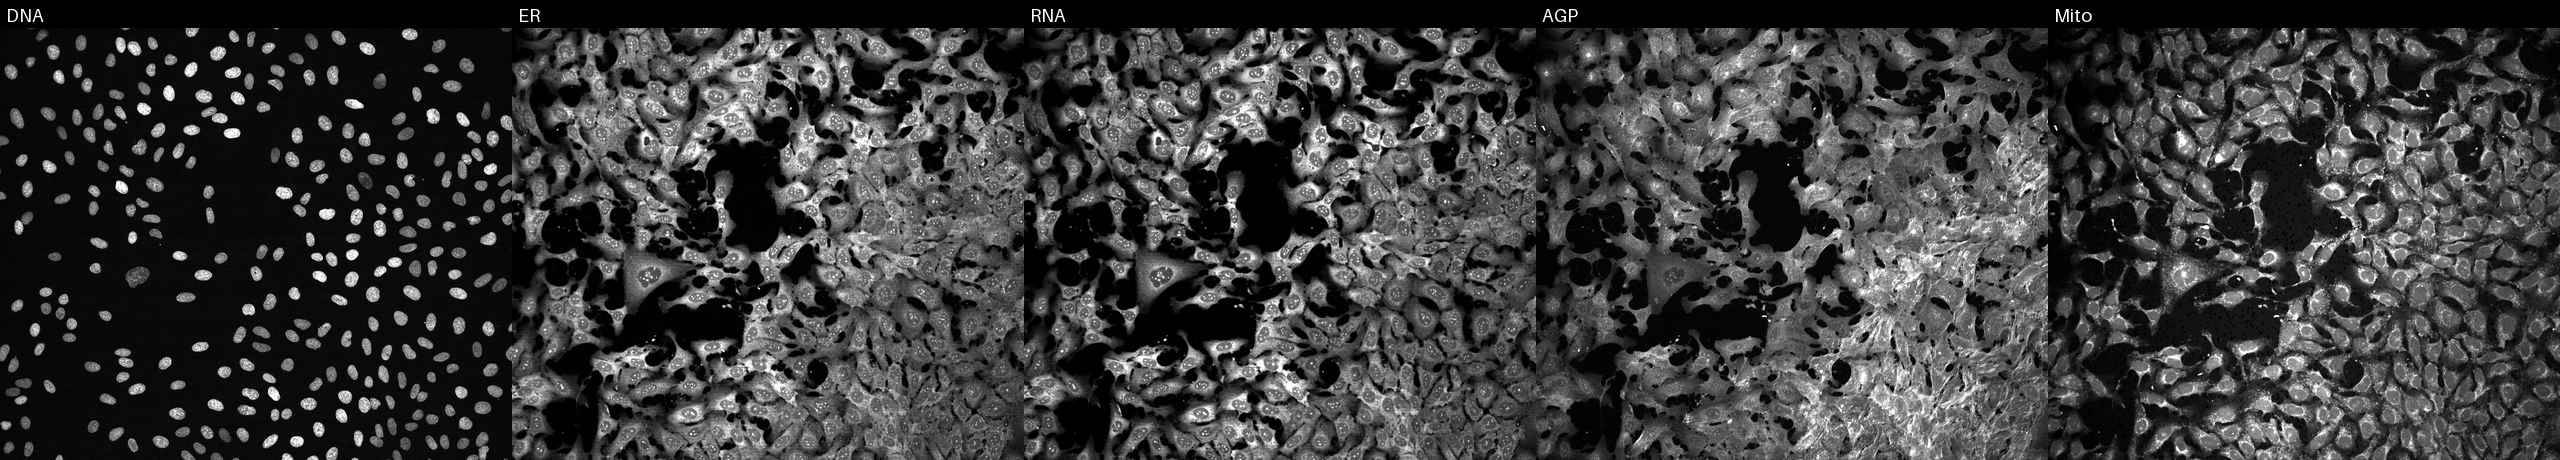
Channels (left→right): DNA (nuclei); ER (endoplasmic reticulum); RNA (nucleoli and cytoplasmic RNA); AGP (actin cytoskeleton, Golgi, and plasma membrane); Mito (mitochondria). U2OS osteosarcoma cells exposed to the positive-control compound FK-866 (JUMP id JCP2022_046054). Cell Painting assay, JUMP-CP dataset.